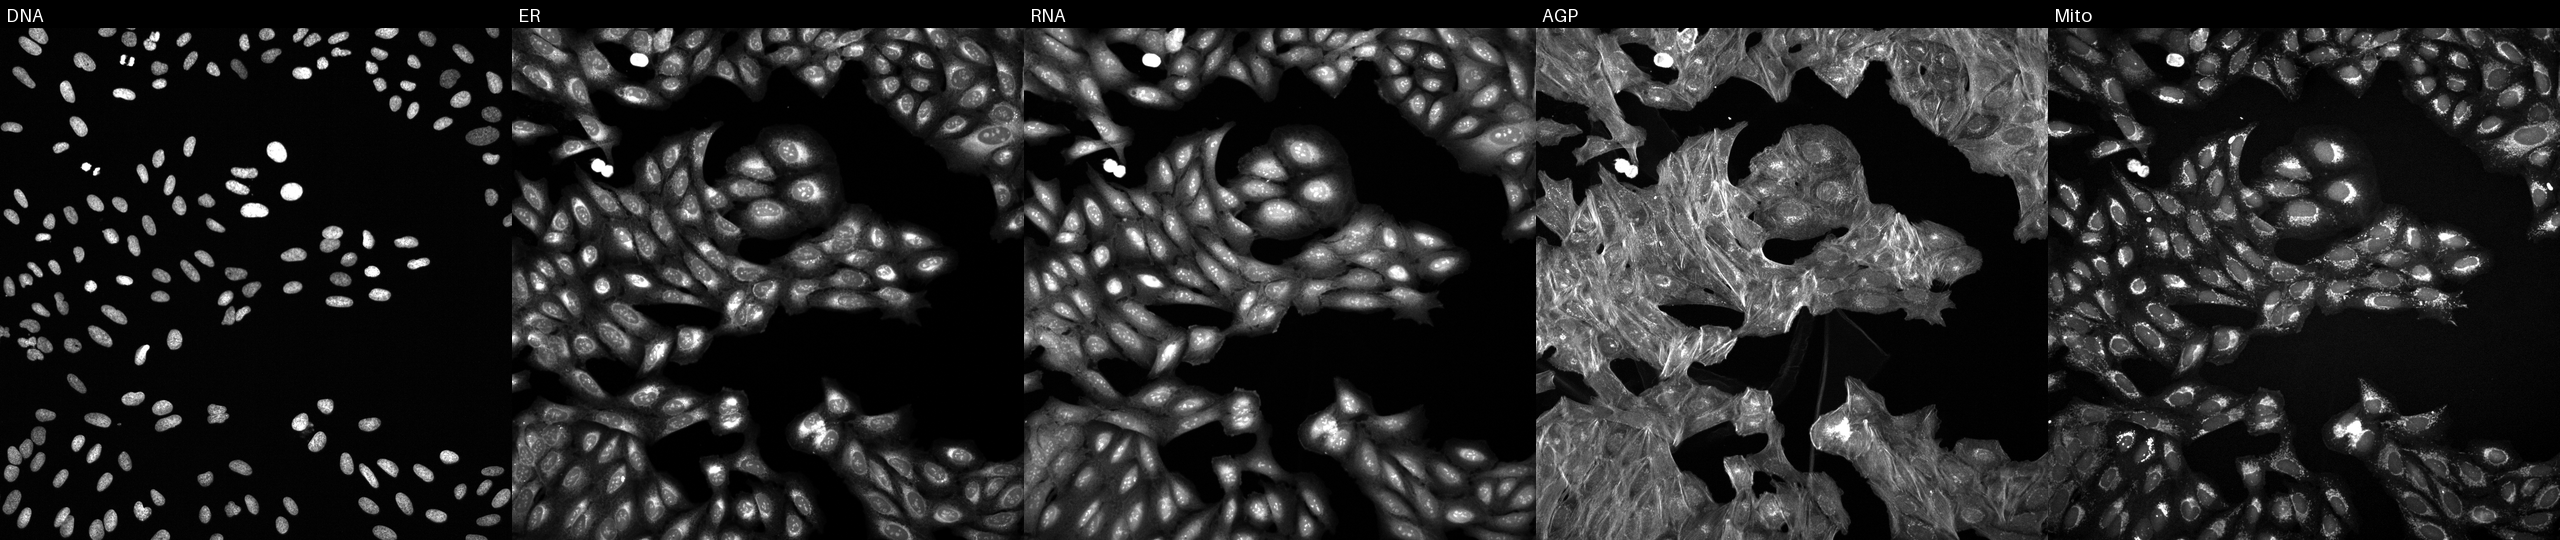
JUMP Cell Painting — TARGET2 plate. U2OS cells perturbed with a small-molecule compound (InChIKey RAHBGWKEPAQNFF-UHFFFAOYSA-N). The five panels, left to right, show Hoechst 33342, concanavalin A, SYTO 14, phalloidin and WGA, MitoTracker.